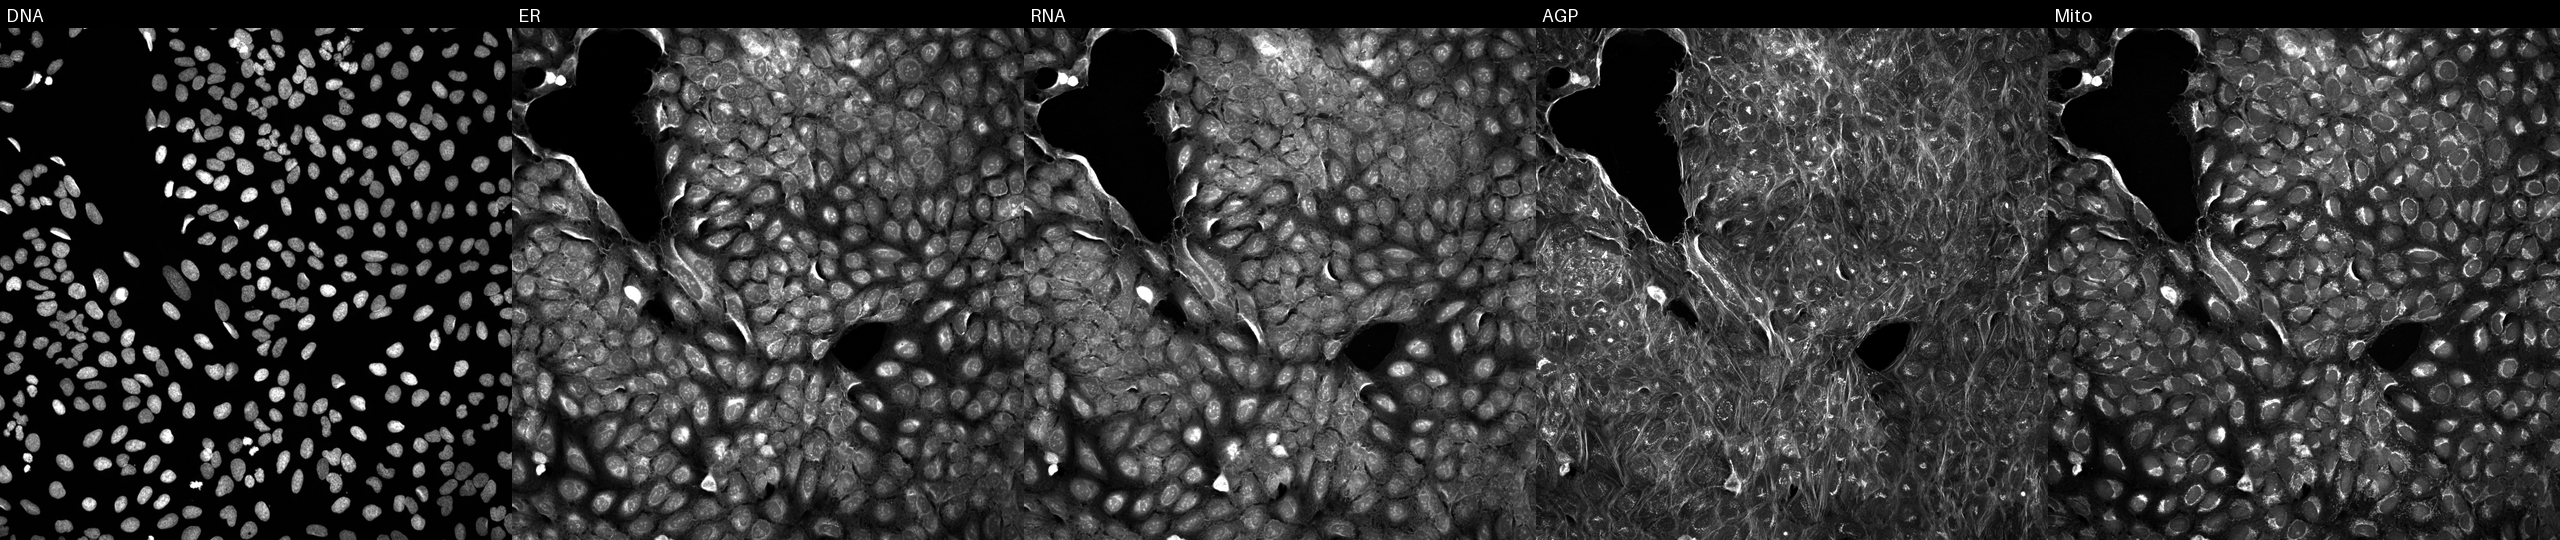
This image strip shows the five Cell Painting channels for a single field of U2OS cells exposed to a small-molecule compound (InChIKey REZGGXNDEMKIQB-UHFFFAOYSA-N). Channels (left→right): DNA (nuclei); ER (endoplasmic reticulum); RNA (nucleoli and cytoplasmic RNA); AGP (actin cytoskeleton, Golgi, and plasma membrane); Mito (mitochondria). Source 5, plate ACPJUM012, well O17.